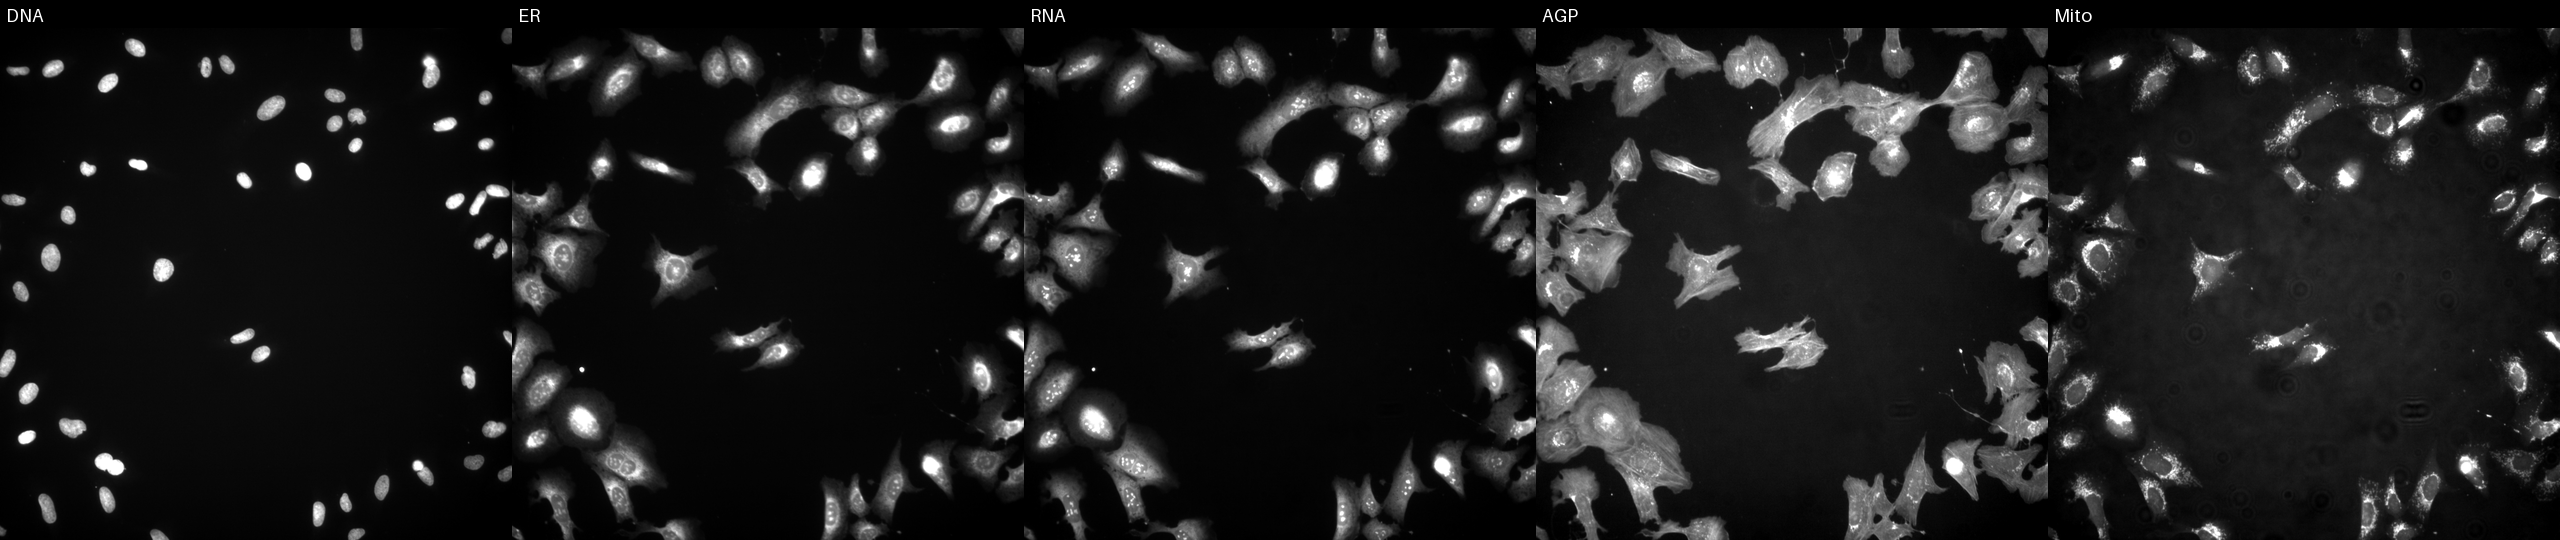
High-content fluorescence microscopy (Cell Painting). Cell line: U2OS. Perturbation: treated with TC-S-7004 (positive-control compound) (JUMP id JCP2022_012818). From left to right: DNA, ER, RNA, AGP, and Mito.